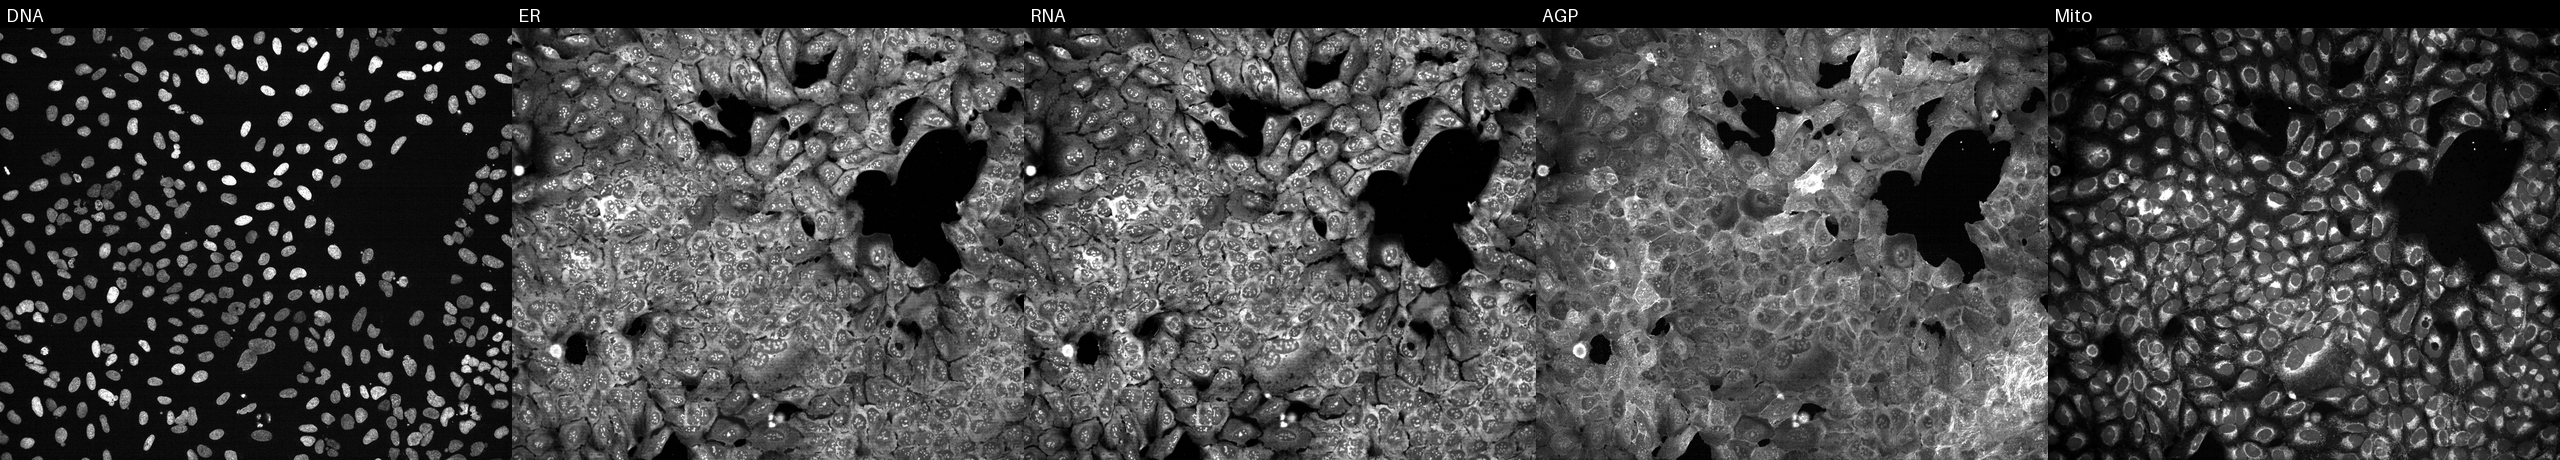
U2OS cells, Cell Painting assay, with ASTL knocked out by CRISPR (JUMP id JCP2022_800659). Panels show, left to right, Hoechst 33342, concanavalin A, SYTO 14, phalloidin and WGA, MitoTracker. Each panel is percentile-stretched 16-bit fluorescence.